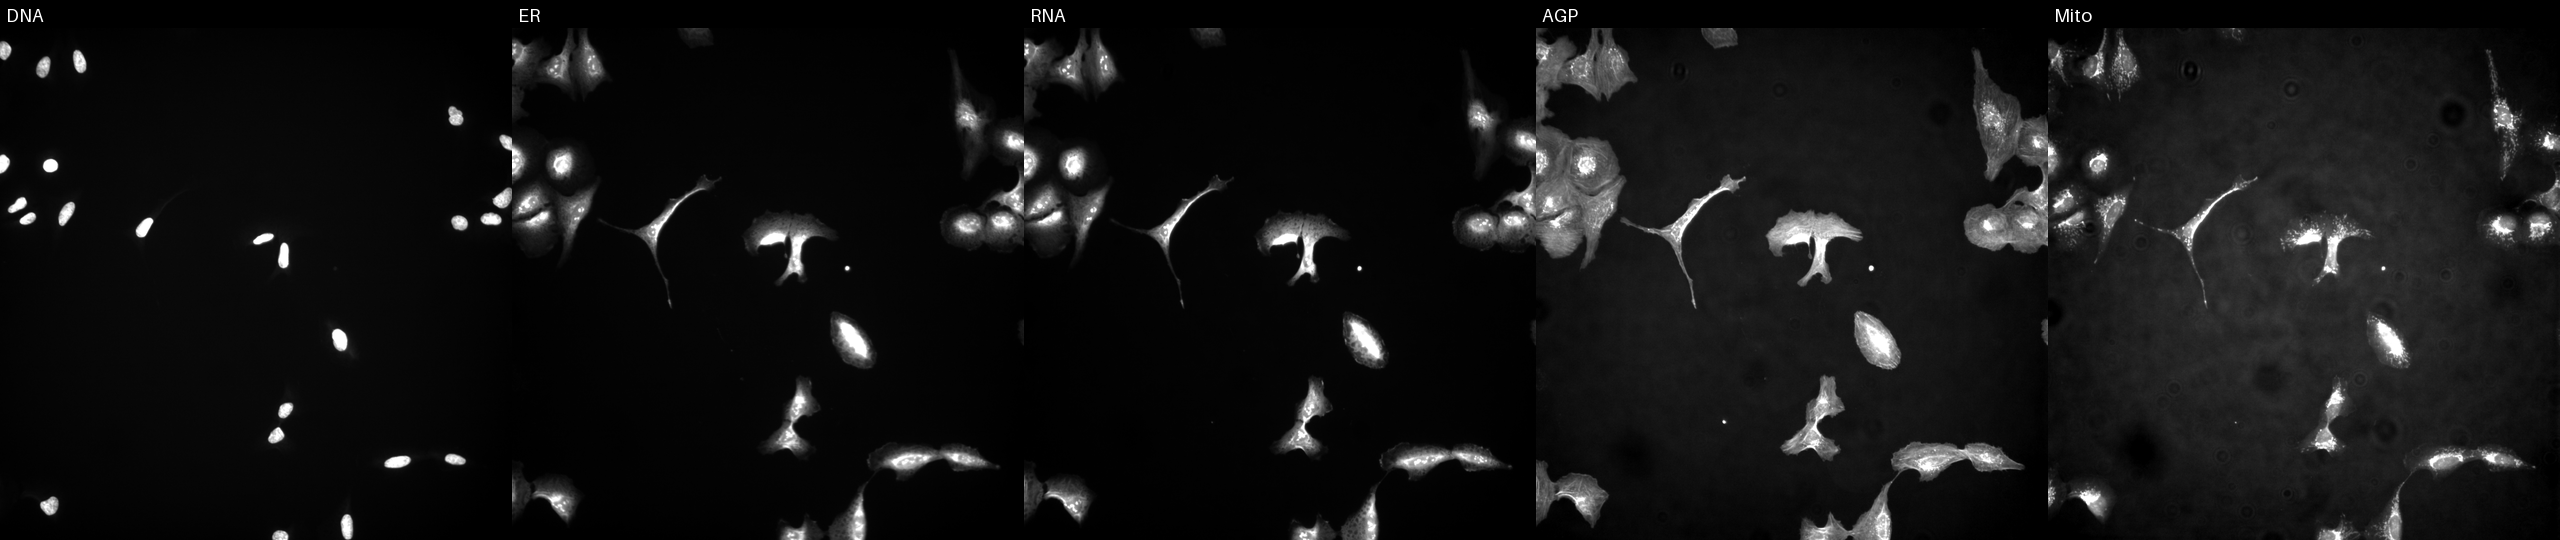
Five-channel Cell Painting image of U2OS cells with XLOC_001866 overexpressed (ORF). From left to right: Hoechst 33342, concanavalin A, SYTO 14, phalloidin and WGA, MitoTracker. Source 4, plate BR00124784, well N09.